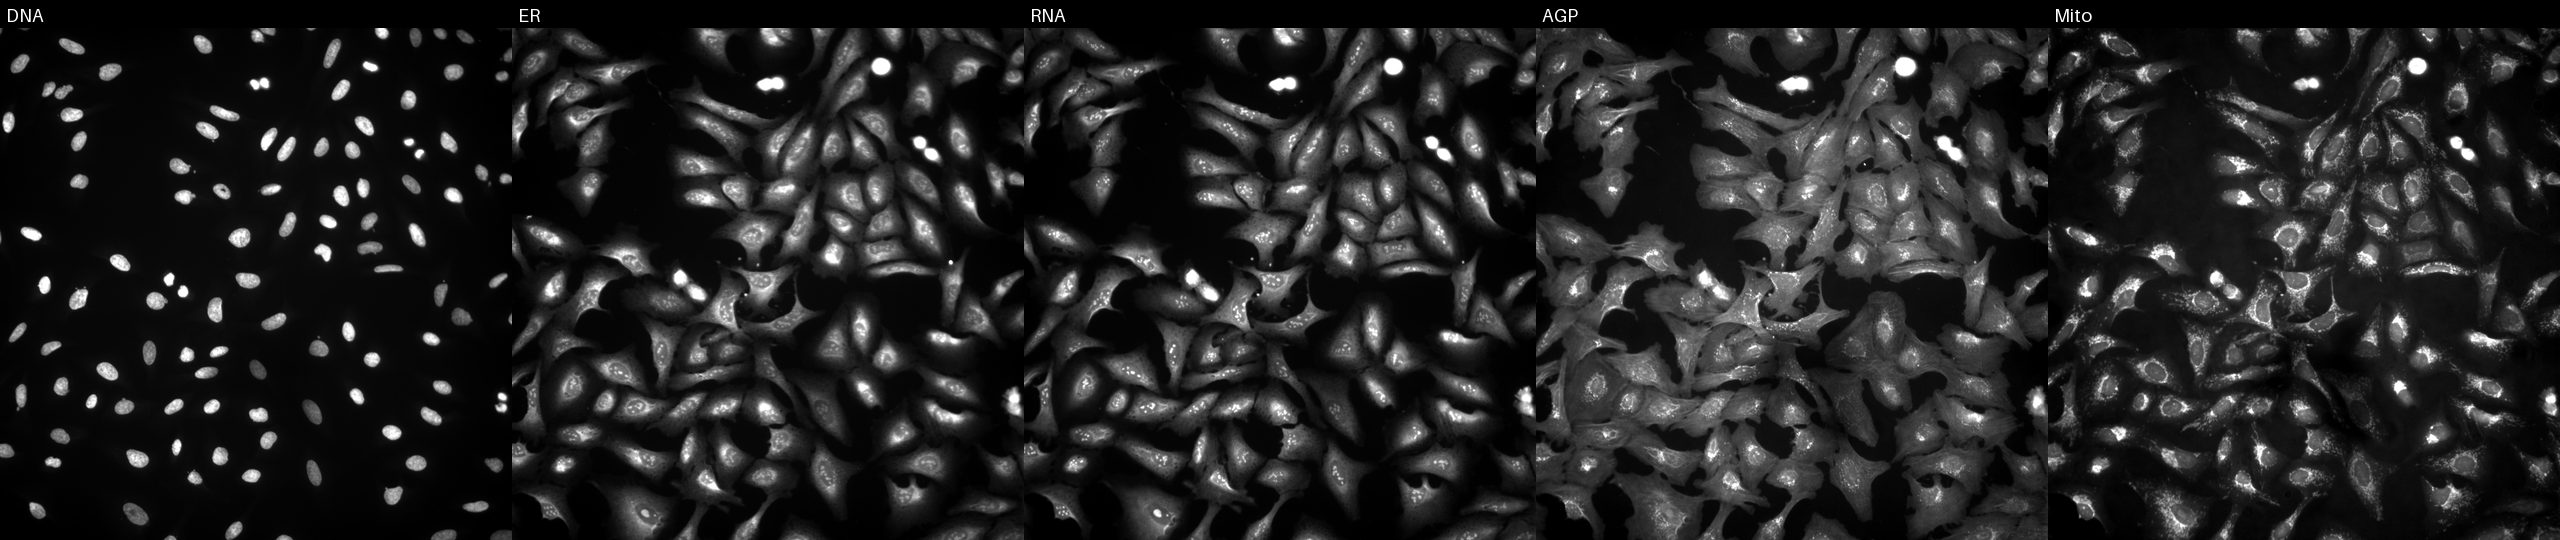
U2OS cells, Cell Painting assay, transduced with an ORF construct for PIH1D2. The five panels, left to right, show DNA, ER, RNA, AGP, and Mito. Each panel is percentile-stretched 16-bit fluorescence. Source 4, plate BR00124790, well H17.